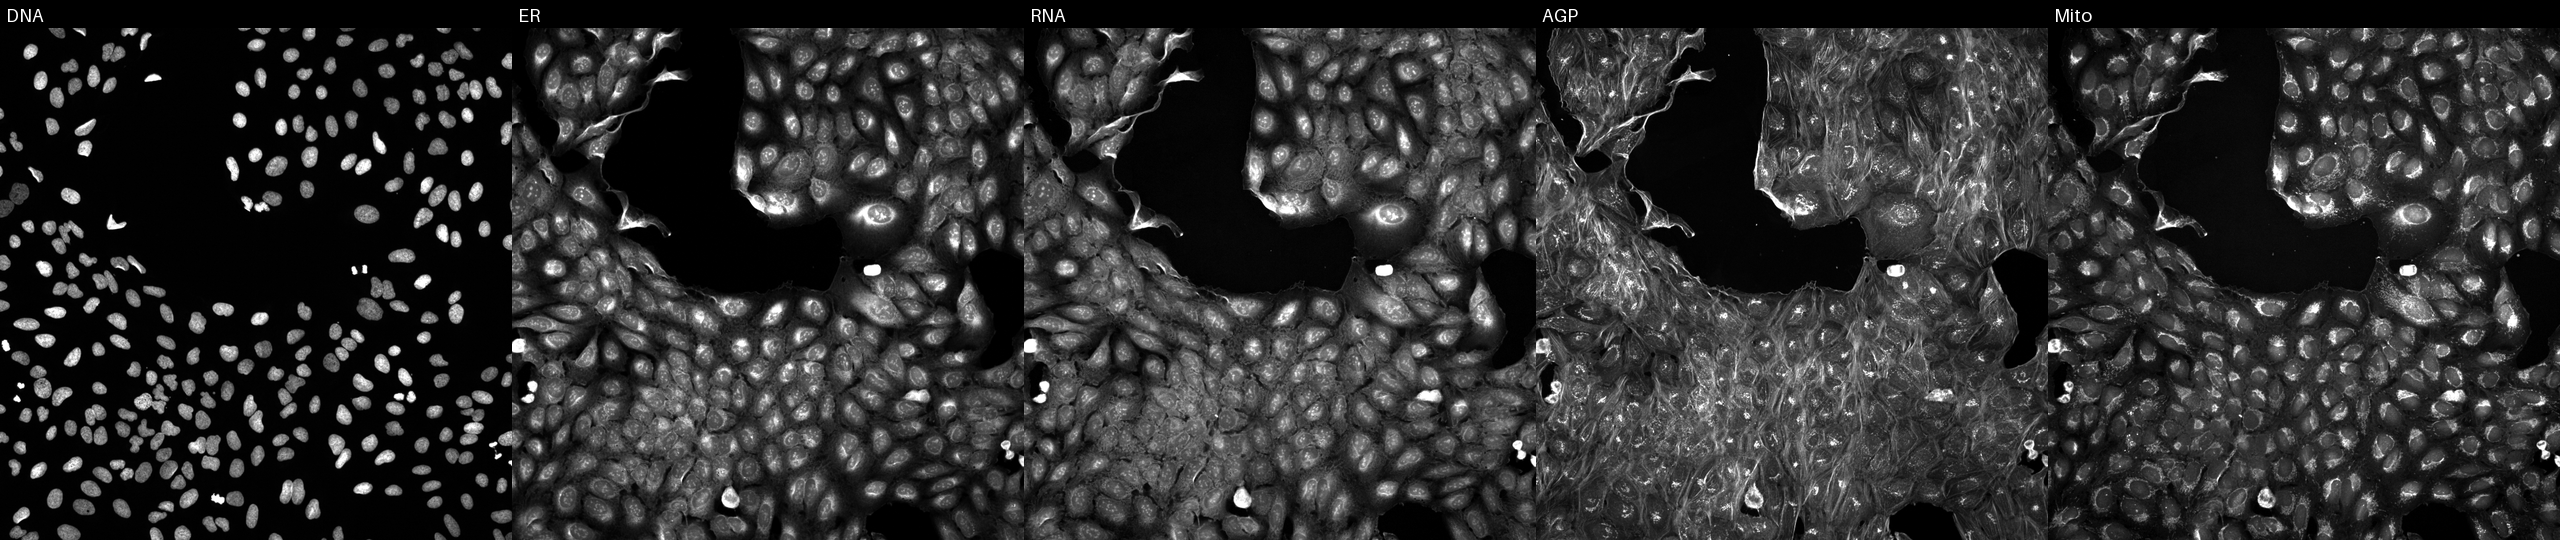
U2OS cells, Cell Painting assay, exposed to a small-molecule compound (InChIKey FHPOTBQOUBMMCI-UHFFFAOYSA-N) (JUMP id JCP2022_020718). Channels (left→right): Hoechst 33342, concanavalin A, SYTO 14, phalloidin and WGA, MitoTracker. Each panel is percentile-stretched 16-bit fluorescence.